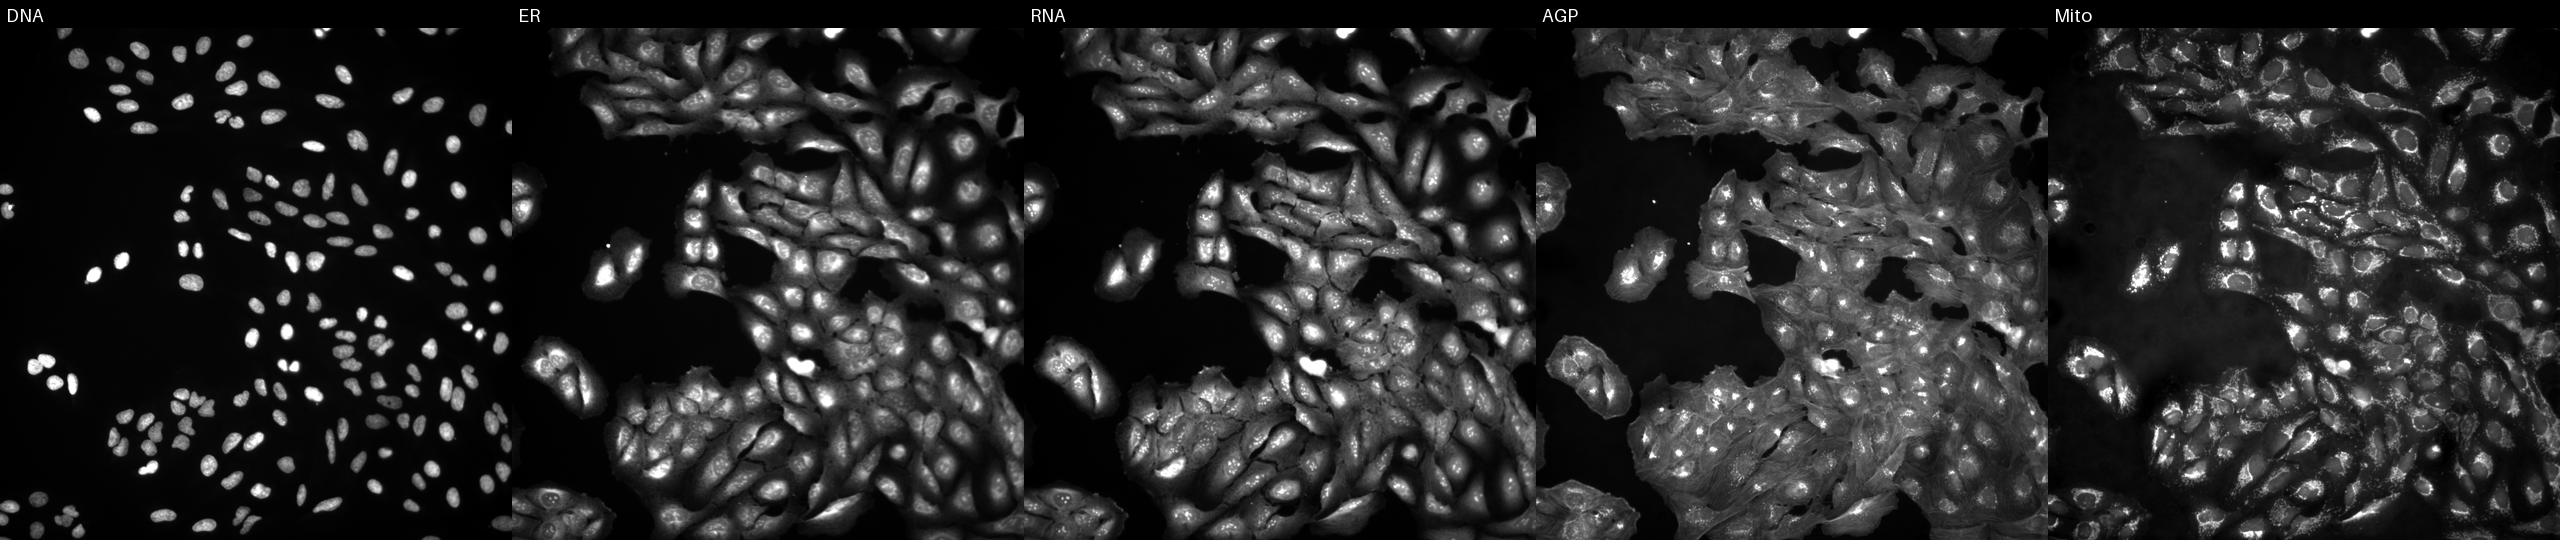
Five-channel Cell Painting image of U2OS cells in an empty control well (no perturbation) (JUMP id JCP2022_999999). The five panels, left to right, show DNA (nuclei); ER (endoplasmic reticulum); RNA (nucleoli and cytoplasmic RNA); AGP (actin cytoskeleton, Golgi, and plasma membrane); Mito (mitochondria).